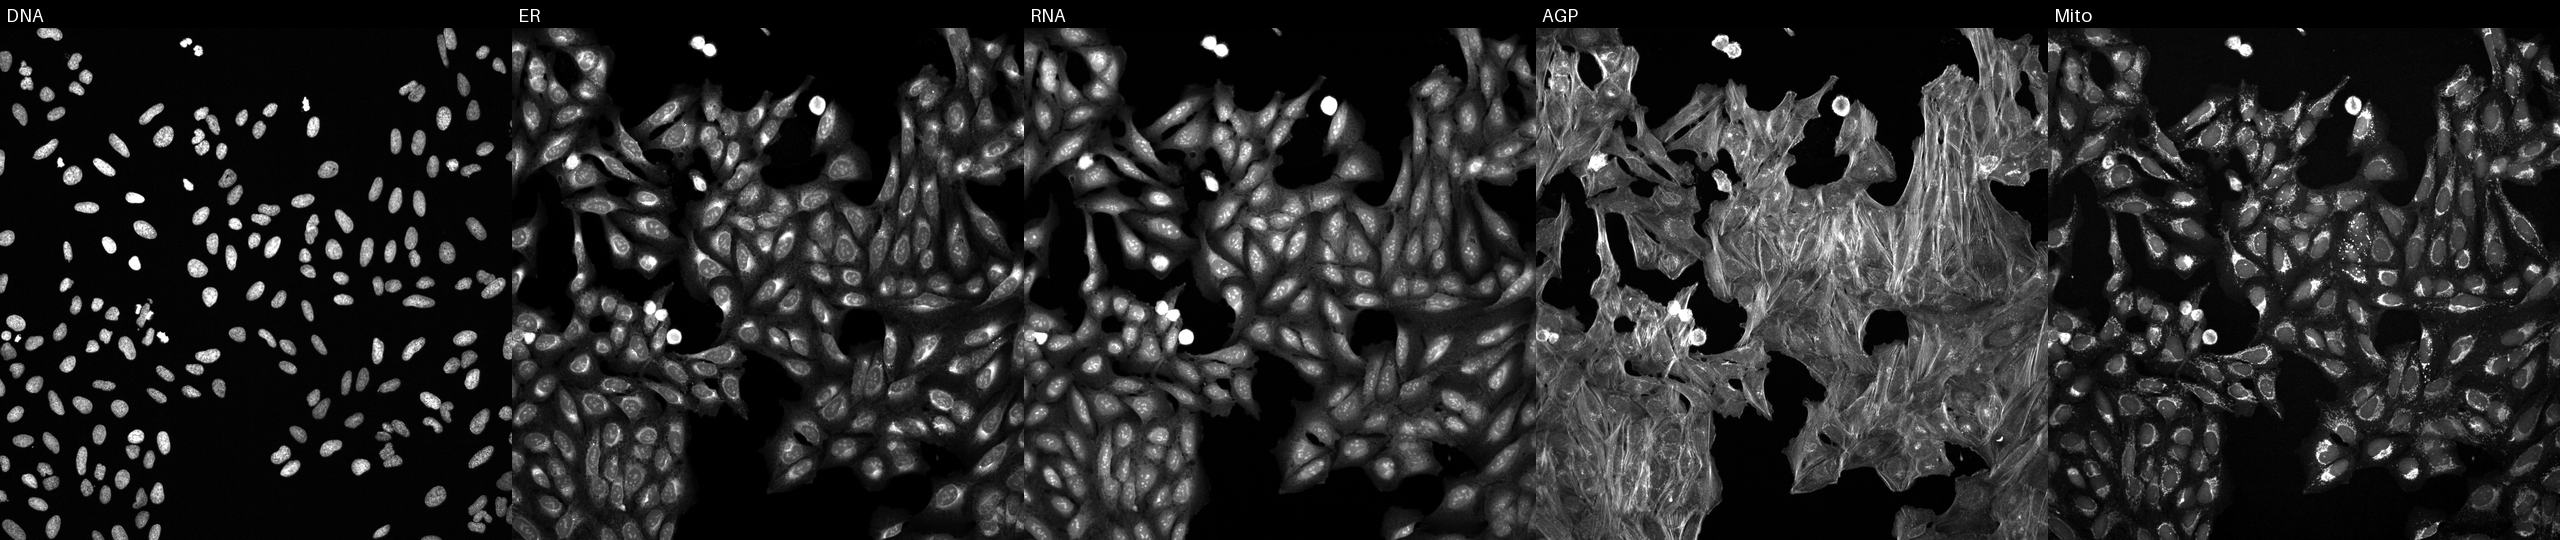
This image strip shows the five Cell Painting channels for a single field of U2OS cells exposed to a small-molecule compound (InChIKey NOKDKXIQDDWGBH-UHFFFAOYSA-N) (JUMP id JCP2022_060325). From left to right: Hoechst 33342, concanavalin A, SYTO 14, phalloidin and WGA, MitoTracker.